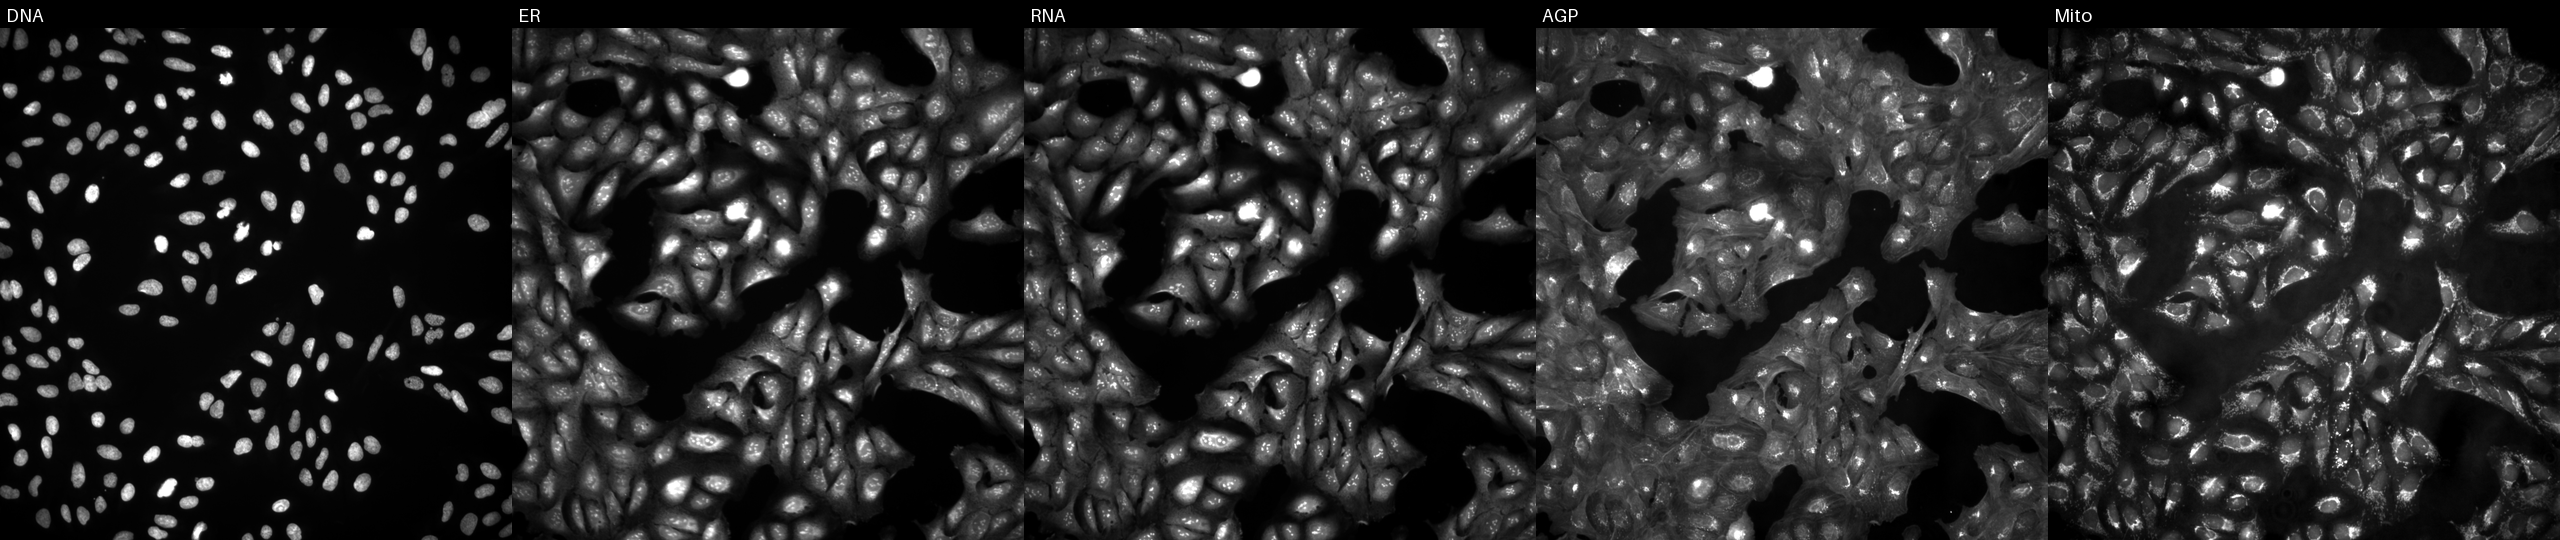
High-content fluorescence microscopy (Cell Painting). Cell line: U2OS. Perturbation: in an empty control well (no perturbation) (JUMP id JCP2022_999999). Panels show, left to right, Hoechst 33342, concanavalin A, SYTO 14, phalloidin and WGA, MitoTracker.